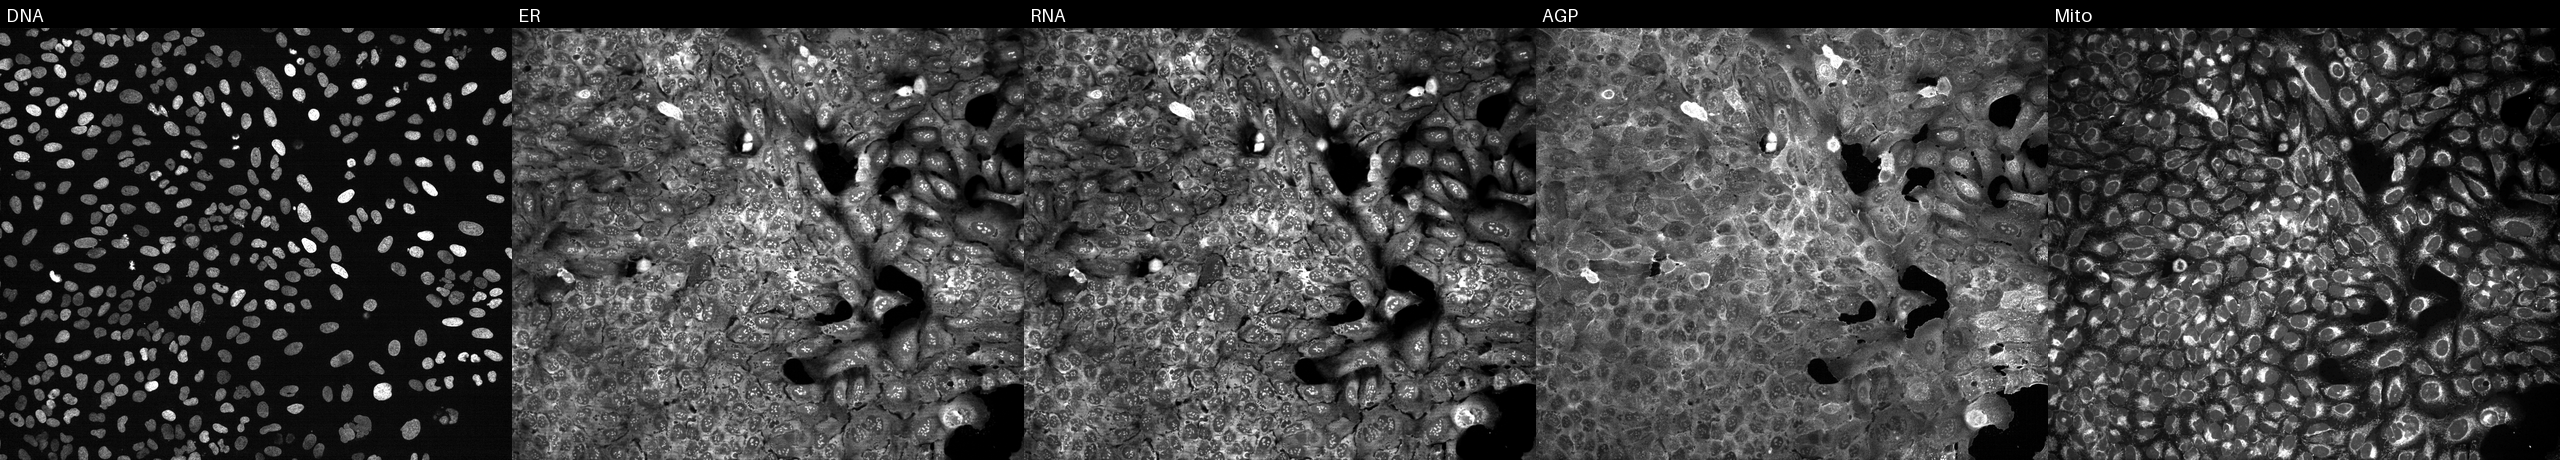
JUMP Cell Painting — CRISPR plate. U2OS cells following CRISPR knockout of PADI4. Panels show, left to right, DNA (nuclei); ER (endoplasmic reticulum); RNA (nucleoli and cytoplasmic RNA); AGP (actin cytoskeleton, Golgi, and plasma membrane); Mito (mitochondria).